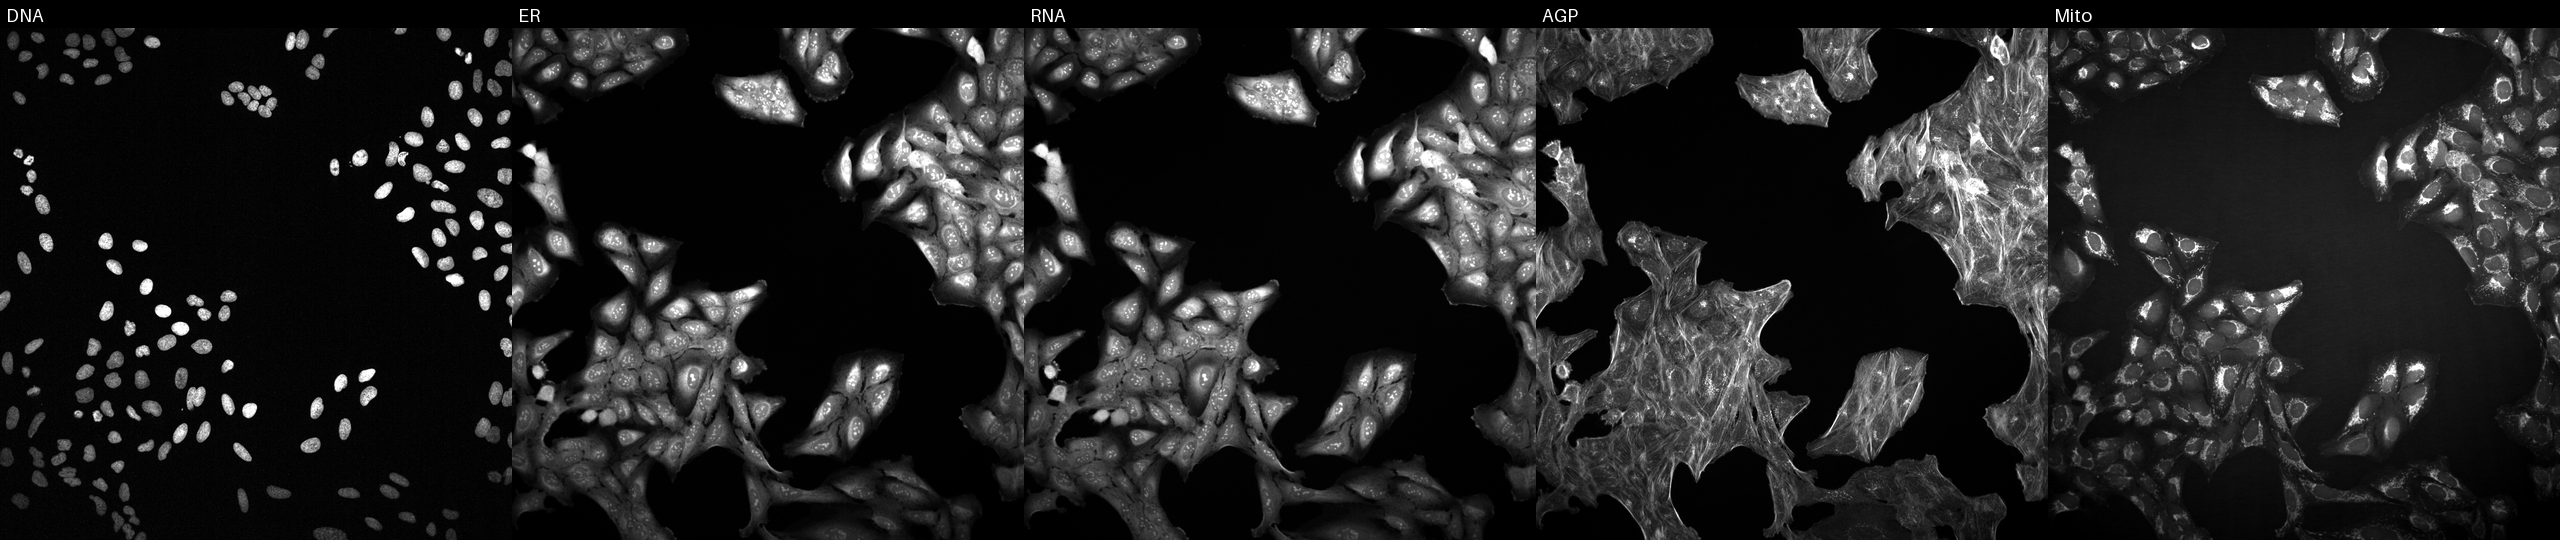
JUMP Cell Painting — COMPOUND plate. U2OS cells exposed to a small-molecule compound (InChIKey RKJJMMRJONGTDR-UHFFFAOYSA-N). Channels (left→right): DNA, ER, RNA, AGP, and Mito. Source 2, plate 1053601756, well A16.